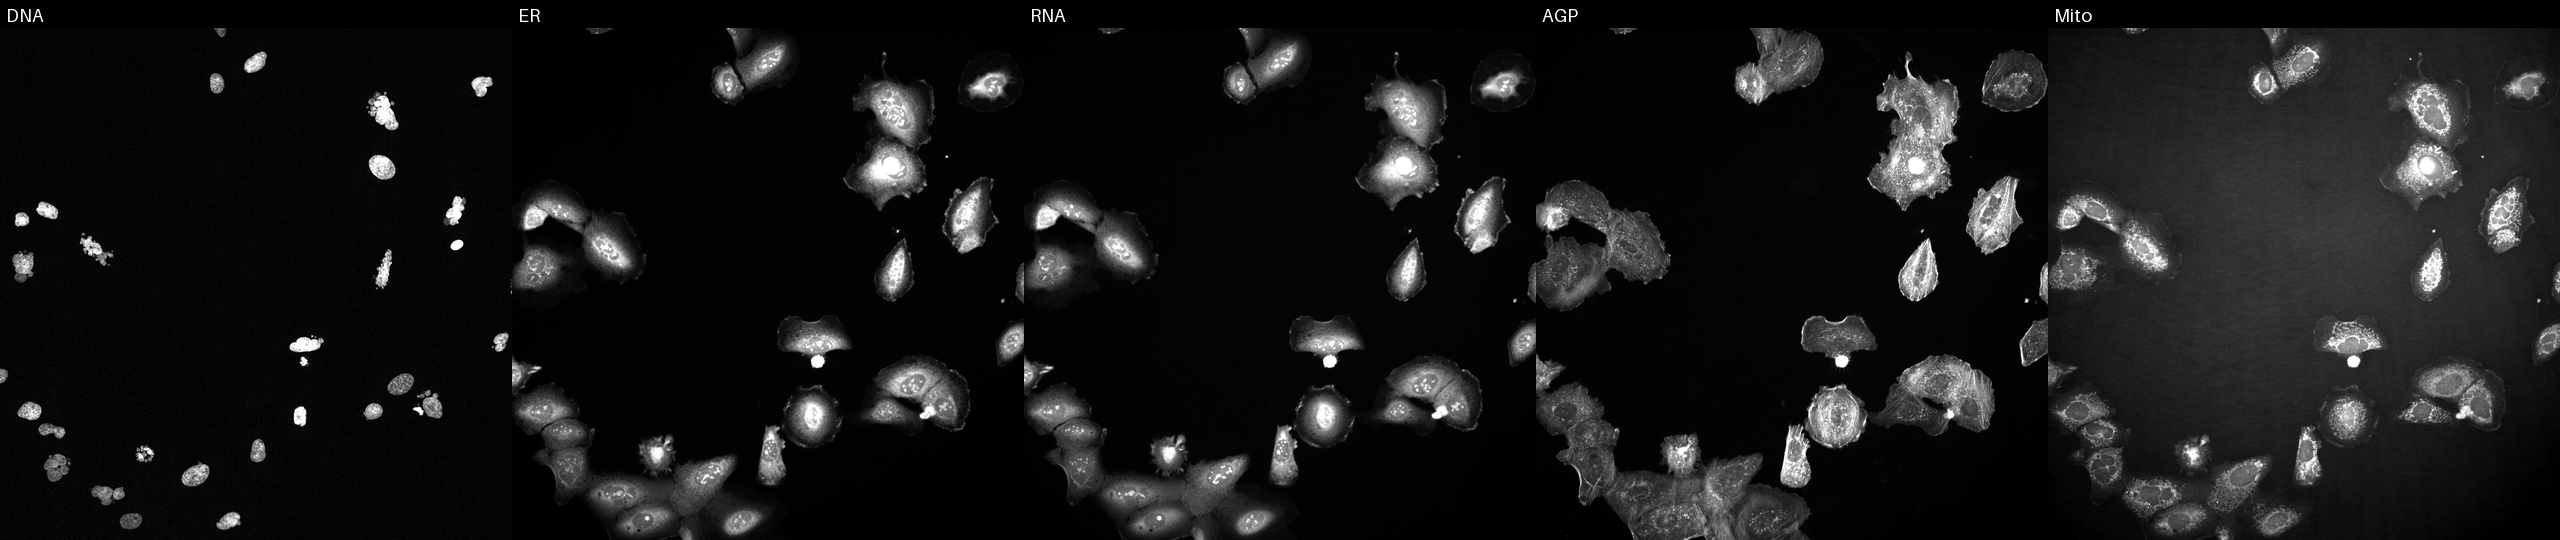
High-content fluorescence microscopy (Cell Painting). Cell line: U2OS. Perturbation: treated with a small-molecule compound (InChIKey CMYHZFCJPORPHY-UHFFFAOYSA-N). From left to right: DNA, ER, RNA, AGP, and Mito.